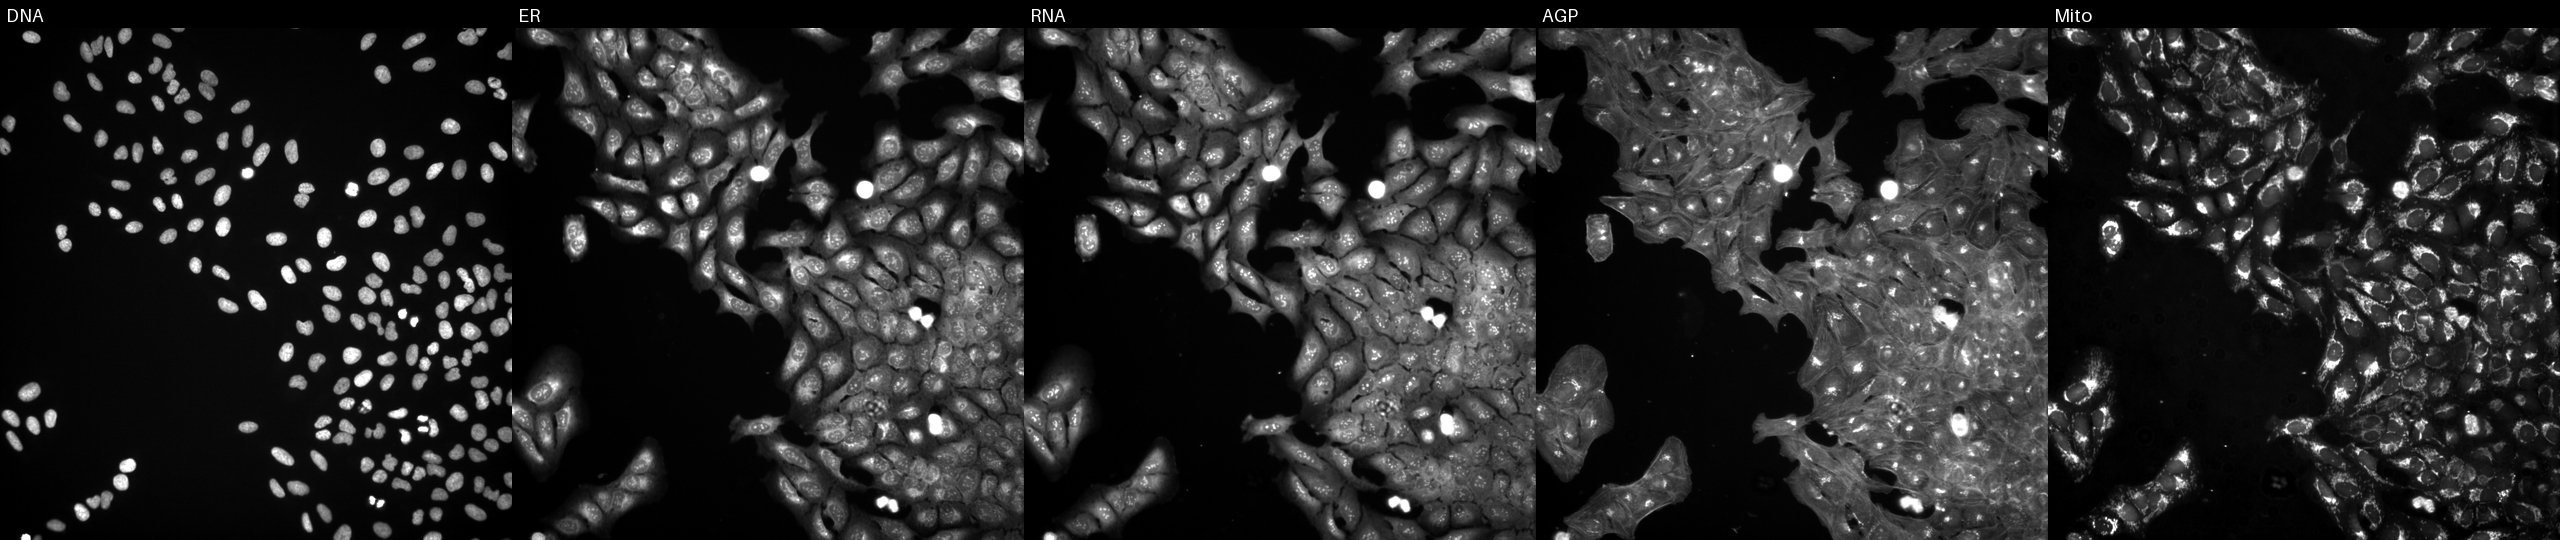
U2OS cells, Cell Painting assay, exposed to DMSO alone as a negative control. Channels (left→right): DNA, ER, RNA, AGP, and Mito. Each panel is percentile-stretched 16-bit fluorescence. Source 3, plate BR5867a3, well J23.